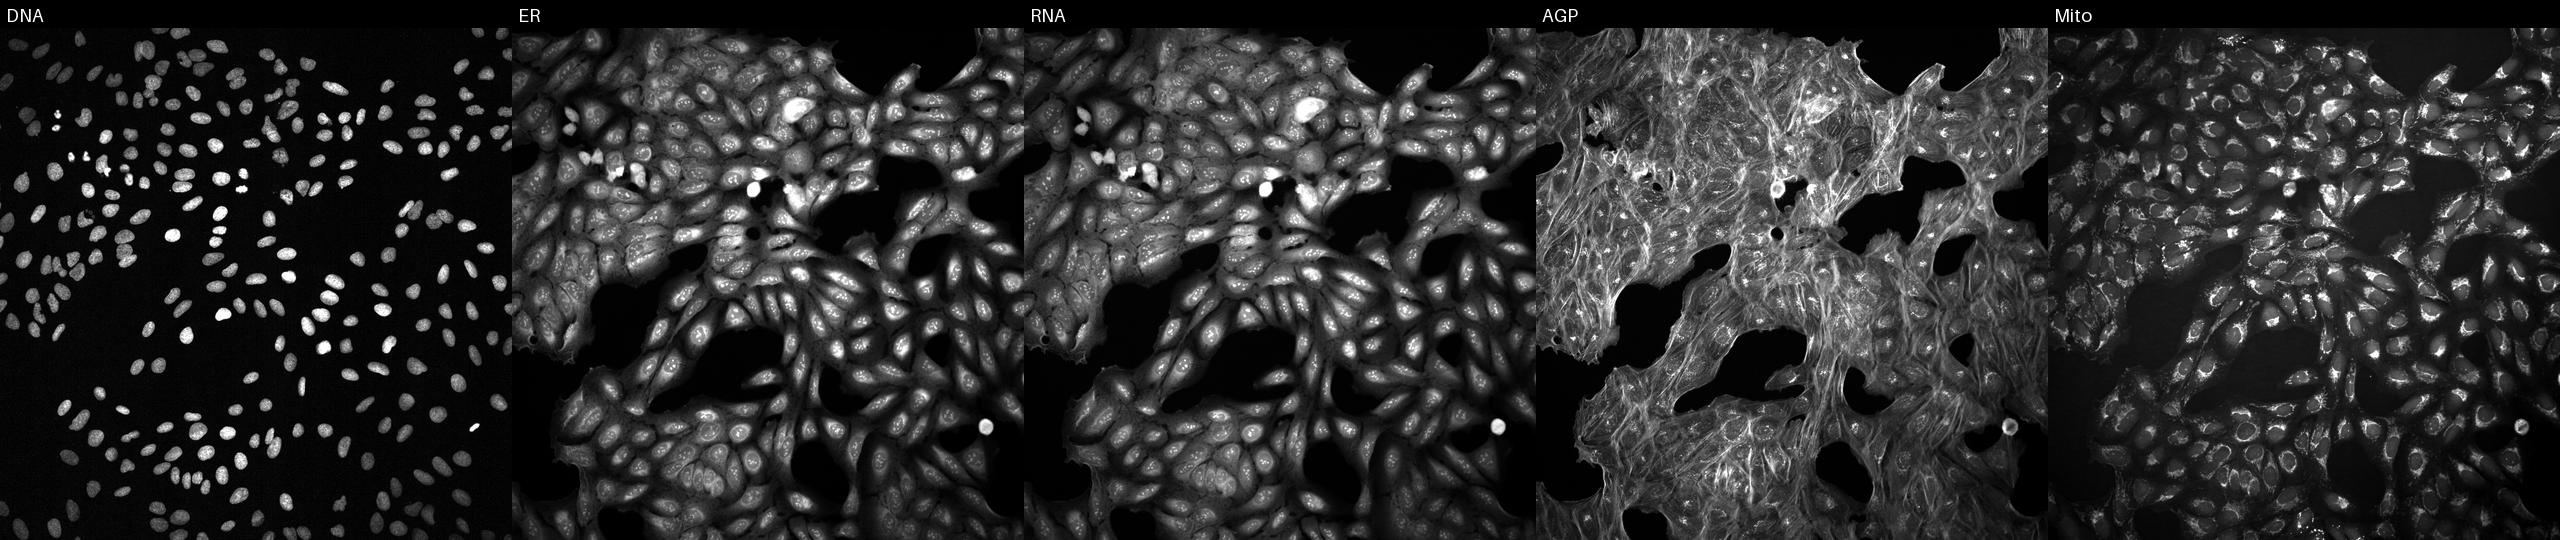
High-content fluorescence microscopy (Cell Painting). Cell line: U2OS. Perturbation: treated with a small-molecule compound (InChIKey RRGUKTPIGVIEKM-UHFFFAOYSA-N) [SMILES: O=C1CCc2cc(OCCCCc3nnnn3C3CCCCC3)ccc2N1]. The five panels, left to right, show DNA, ER, RNA, AGP, and Mito.